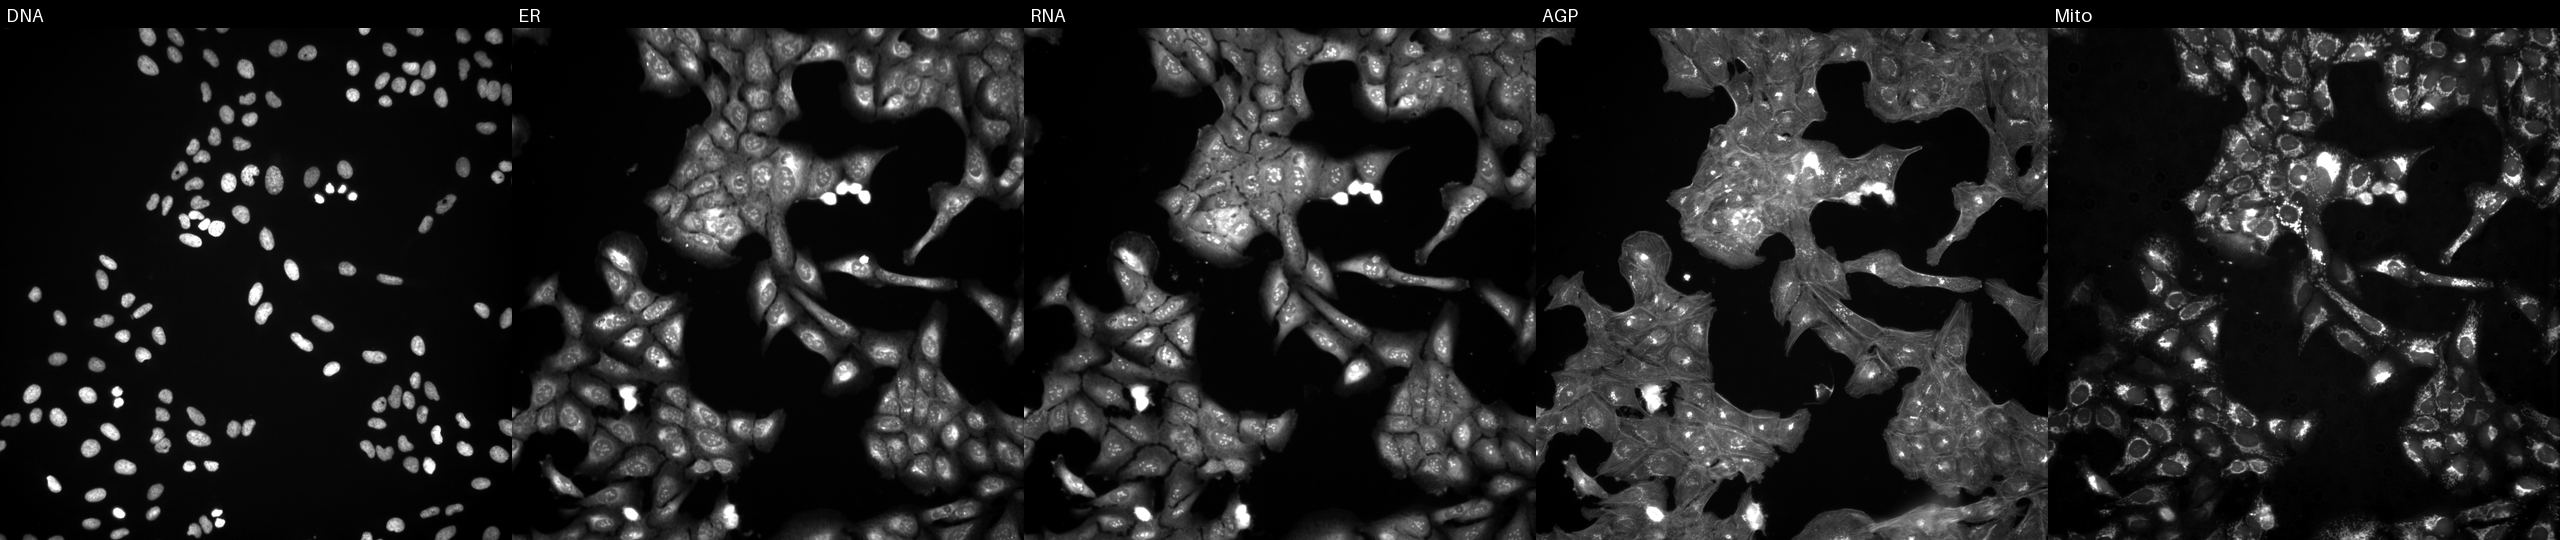
JUMP Cell Painting — COMPOUND plate. U2OS cells exposed to DMSO alone as a negative control. The five panels, left to right, show DNA (nuclei); ER (endoplasmic reticulum); RNA (nucleoli and cytoplasmic RNA); AGP (actin cytoskeleton, Golgi, and plasma membrane); Mito (mitochondria). Source 3, plate BR5867b3, well D23.